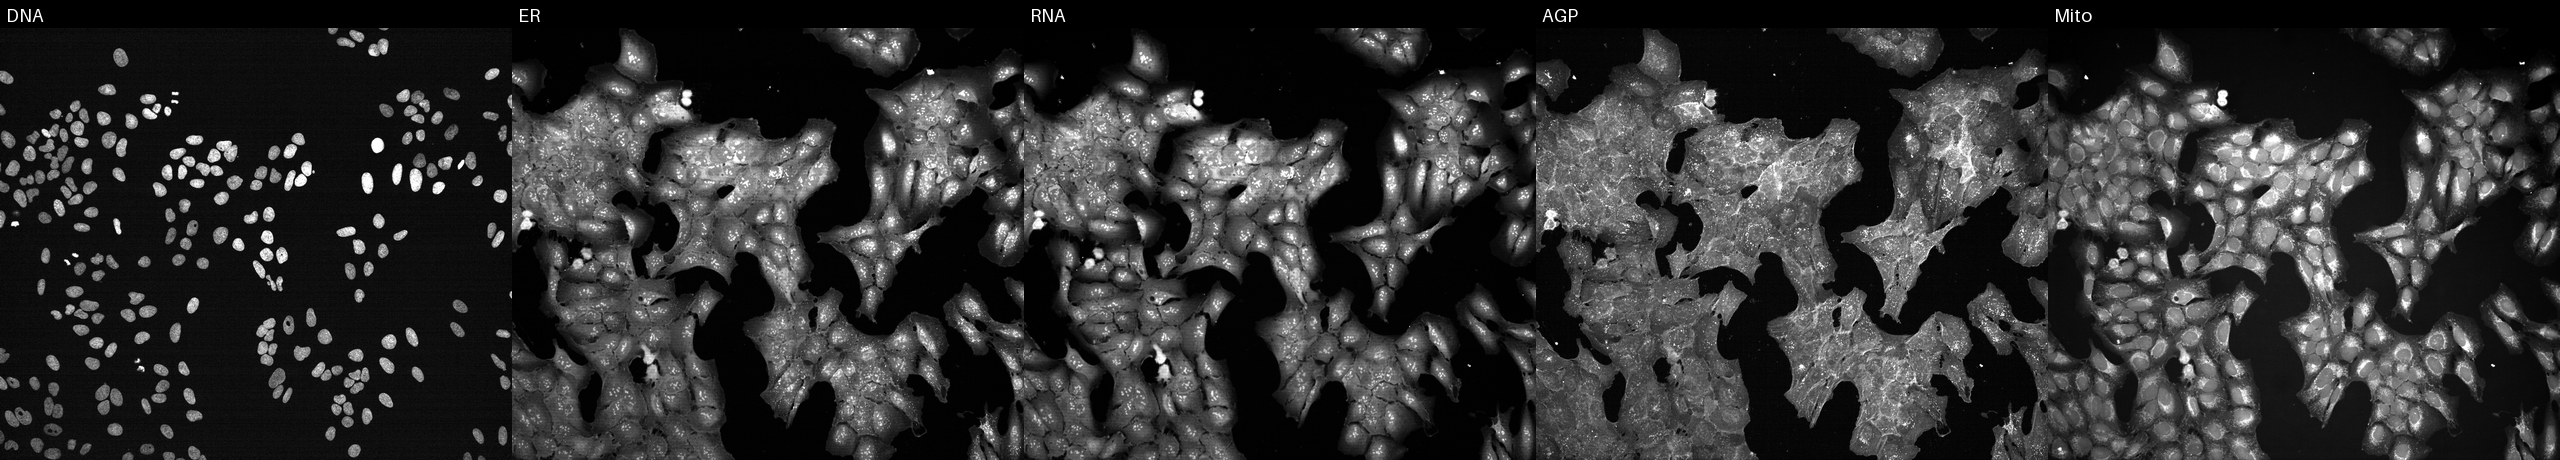
Channels (left→right): DNA (nuclei); ER (endoplasmic reticulum); RNA (nucleoli and cytoplasmic RNA); AGP (actin cytoskeleton, Golgi, and plasma membrane); Mito (mitochondria). U2OS osteosarcoma cells treated with a small-molecule compound (InChIKey OAVGBZOFDPFGPJ-UHFFFAOYSA-N) (JUMP id JCP2022_062592). Cell Painting assay, JUMP-CP dataset.